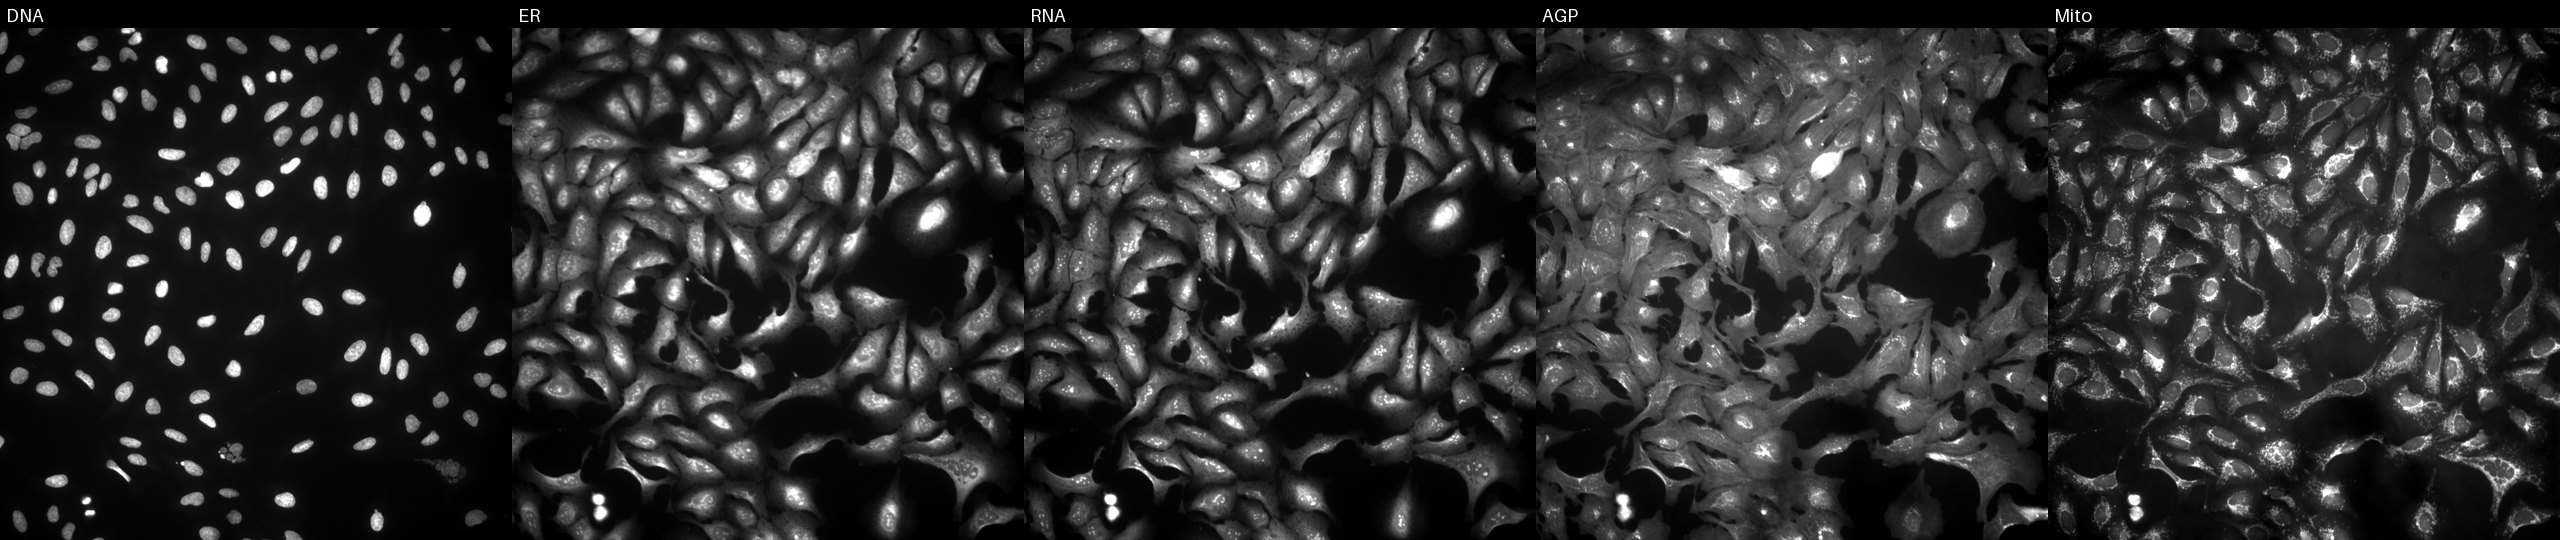
U2OS cells, Cell Painting assay, with HSPA13 overexpressed (ORF) (JUMP id JCP2022_906560). From left to right: DNA, ER, RNA, AGP, and Mito. Each panel is percentile-stretched 16-bit fluorescence.